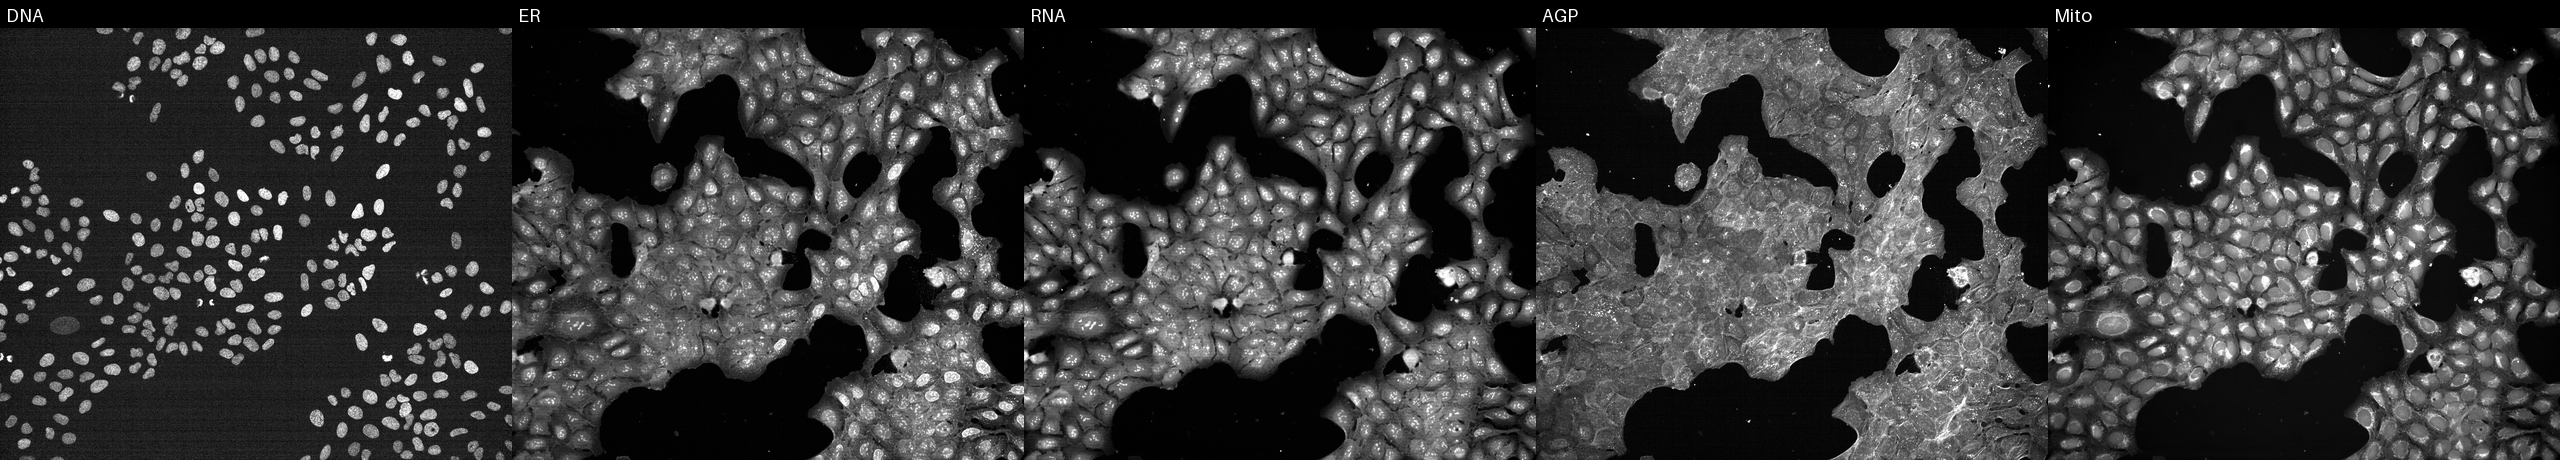
Five-channel Cell Painting image of U2OS cells perturbed with a small-molecule compound. Panels show, left to right, DNA (nuclei); ER (endoplasmic reticulum); RNA (nucleoli and cytoplasmic RNA); AGP (actin cytoskeleton, Golgi, and plasma membrane); Mito (mitochondria). Source 7, plate CP1-SC1-25, well K09.